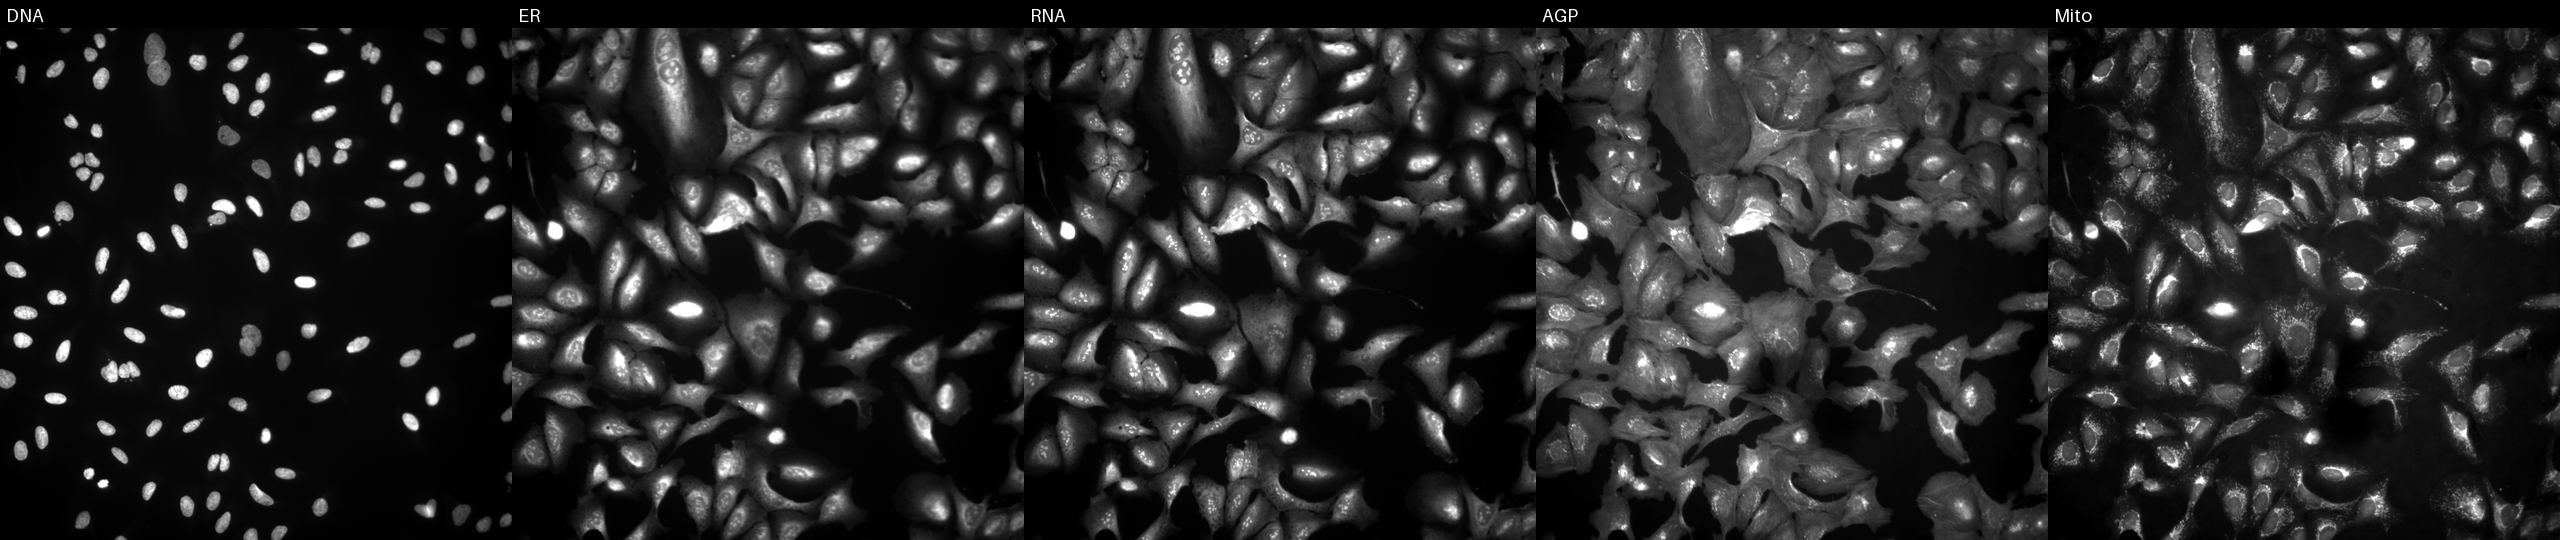
Five-channel Cell Painting image of U2OS cells overexpressing BRWD1 via ORF transduction. Channels (left→right): Hoechst 33342, concanavalin A, SYTO 14, phalloidin and WGA, MitoTracker.